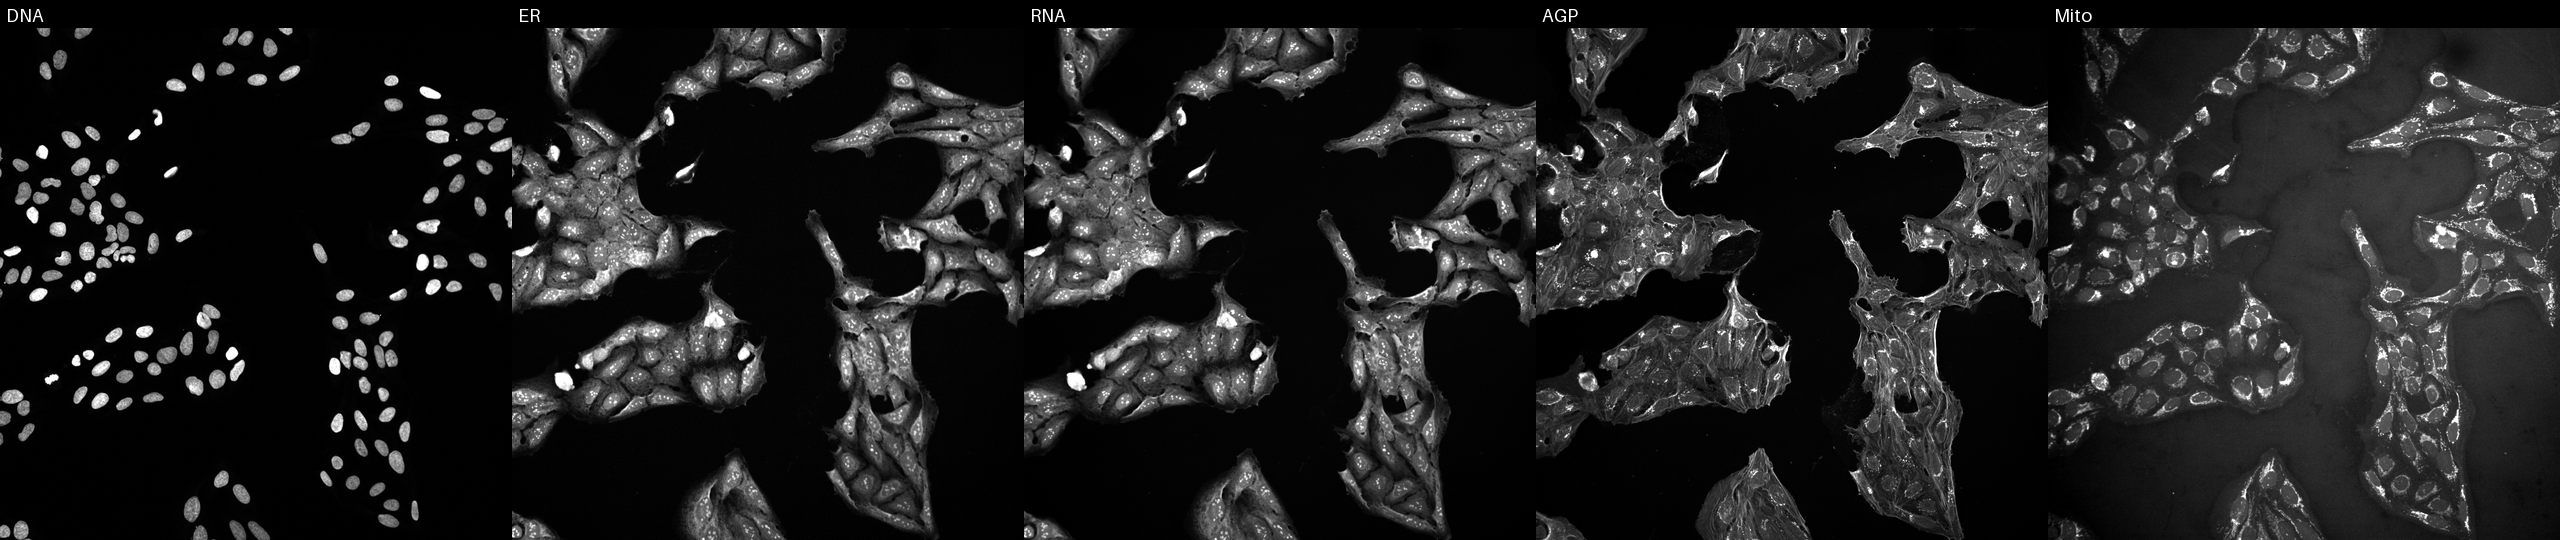
JUMP Cell Painting — COMPOUND plate. U2OS cells treated with a small-molecule compound. Panels show, left to right, DNA, ER, RNA, AGP, and Mito.